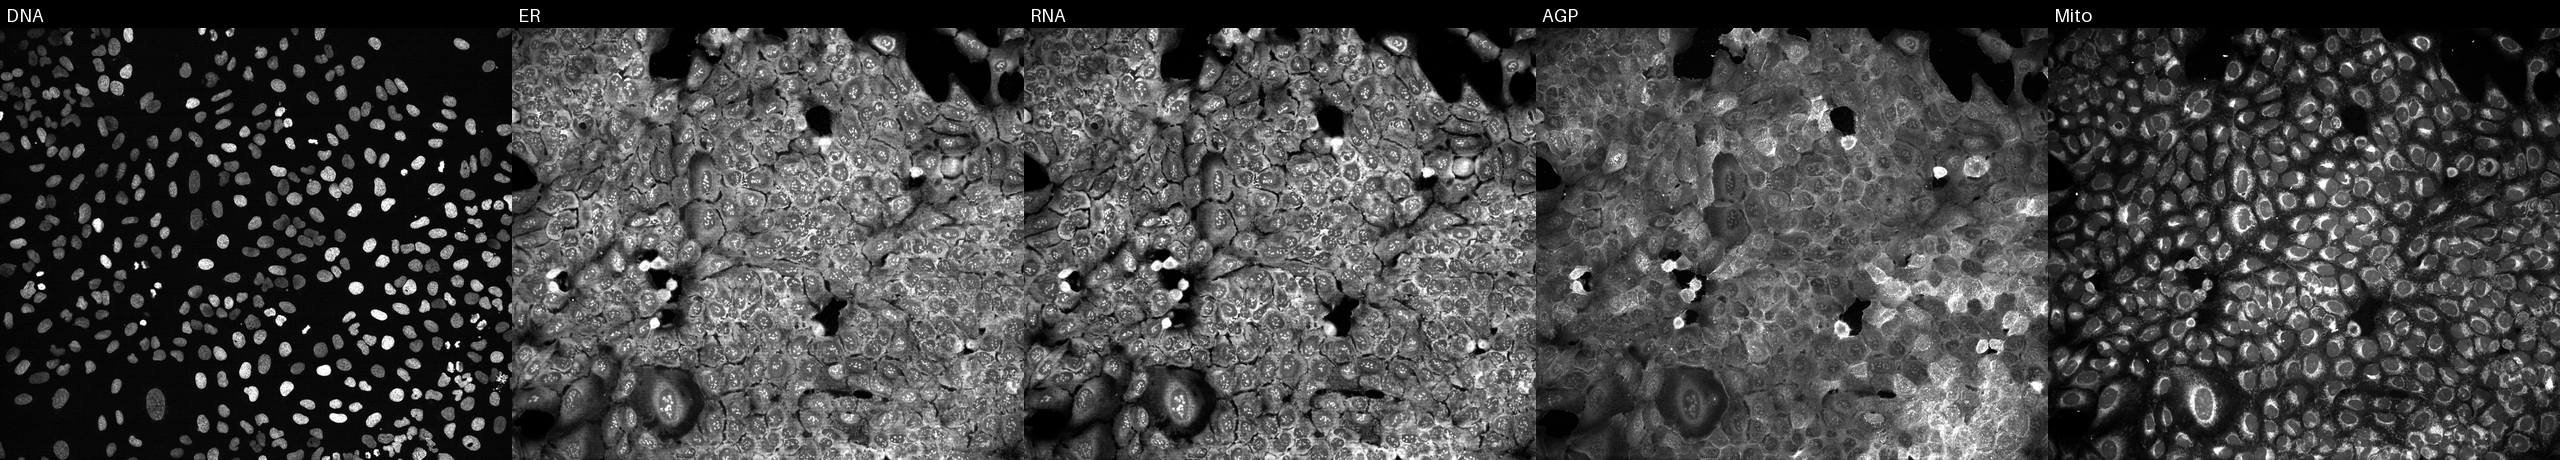
Five-channel Cell Painting image of U2OS cells with CHST3 knocked out by CRISPR. The five panels, left to right, show DNA (nuclei); ER (endoplasmic reticulum); RNA (nucleoli and cytoplasmic RNA); AGP (actin cytoskeleton, Golgi, and plasma membrane); Mito (mitochondria).